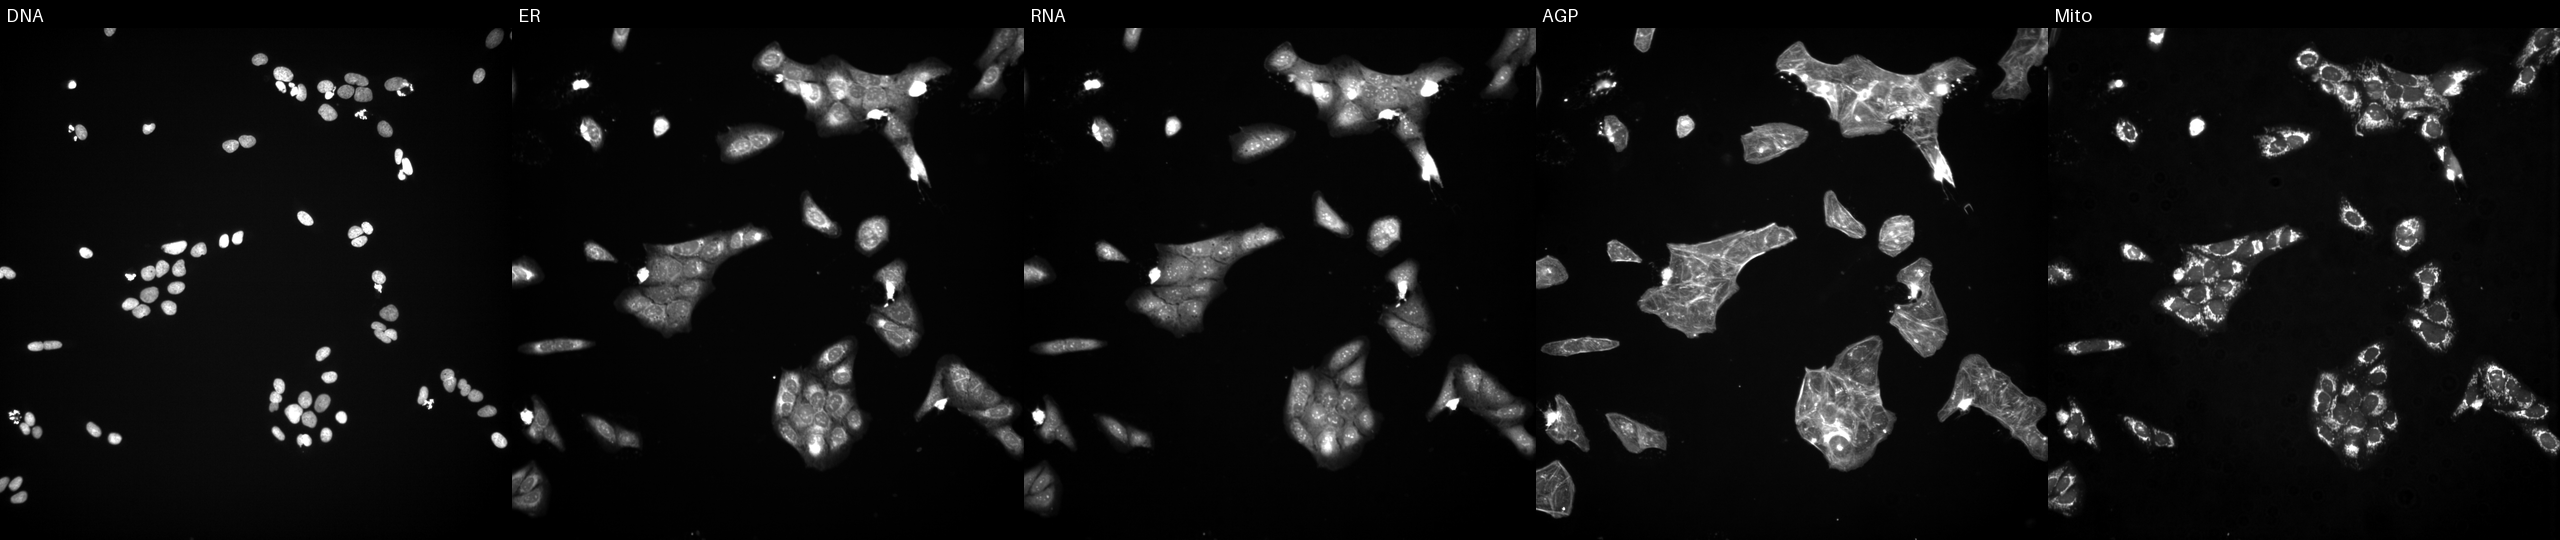
This image strip shows the five Cell Painting channels for a single field of U2OS cells exposed to a small-molecule compound (JUMP id JCP2022_116188). The five panels, left to right, show Hoechst 33342, concanavalin A, SYTO 14, phalloidin and WGA, MitoTracker.